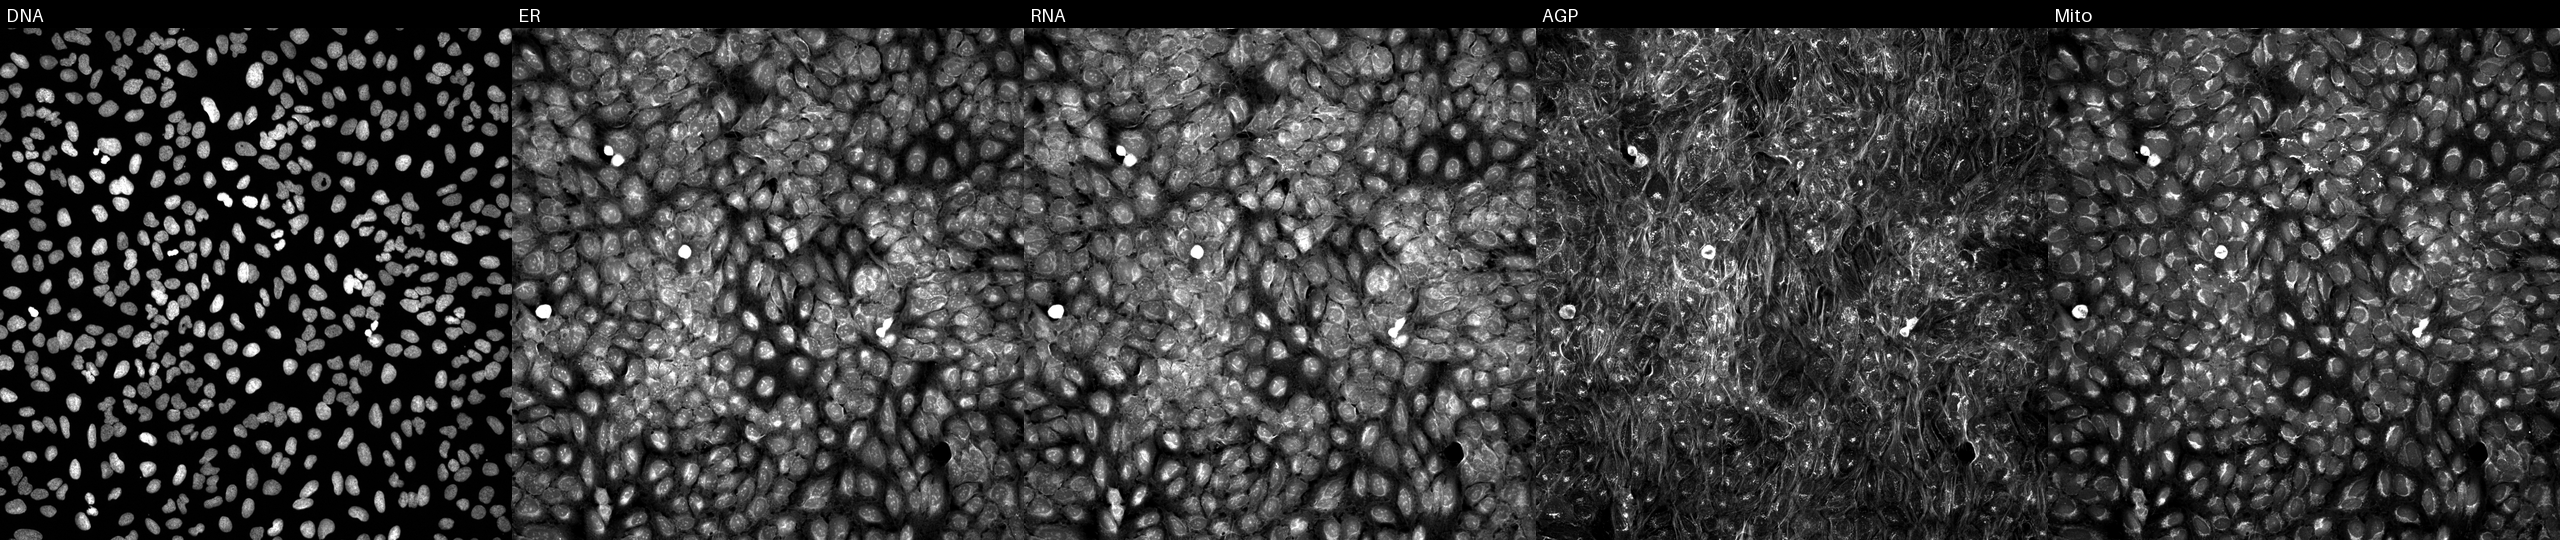
JUMP Cell Painting — COMPOUND plate. U2OS cells exposed to a small-molecule compound (InChIKey ONQICLQJBHEKDU-UHFFFAOYSA-N). The five panels, left to right, show DNA (nuclei); ER (endoplasmic reticulum); RNA (nucleoli and cytoplasmic RNA); AGP (actin cytoskeleton, Golgi, and plasma membrane); Mito (mitochondria).